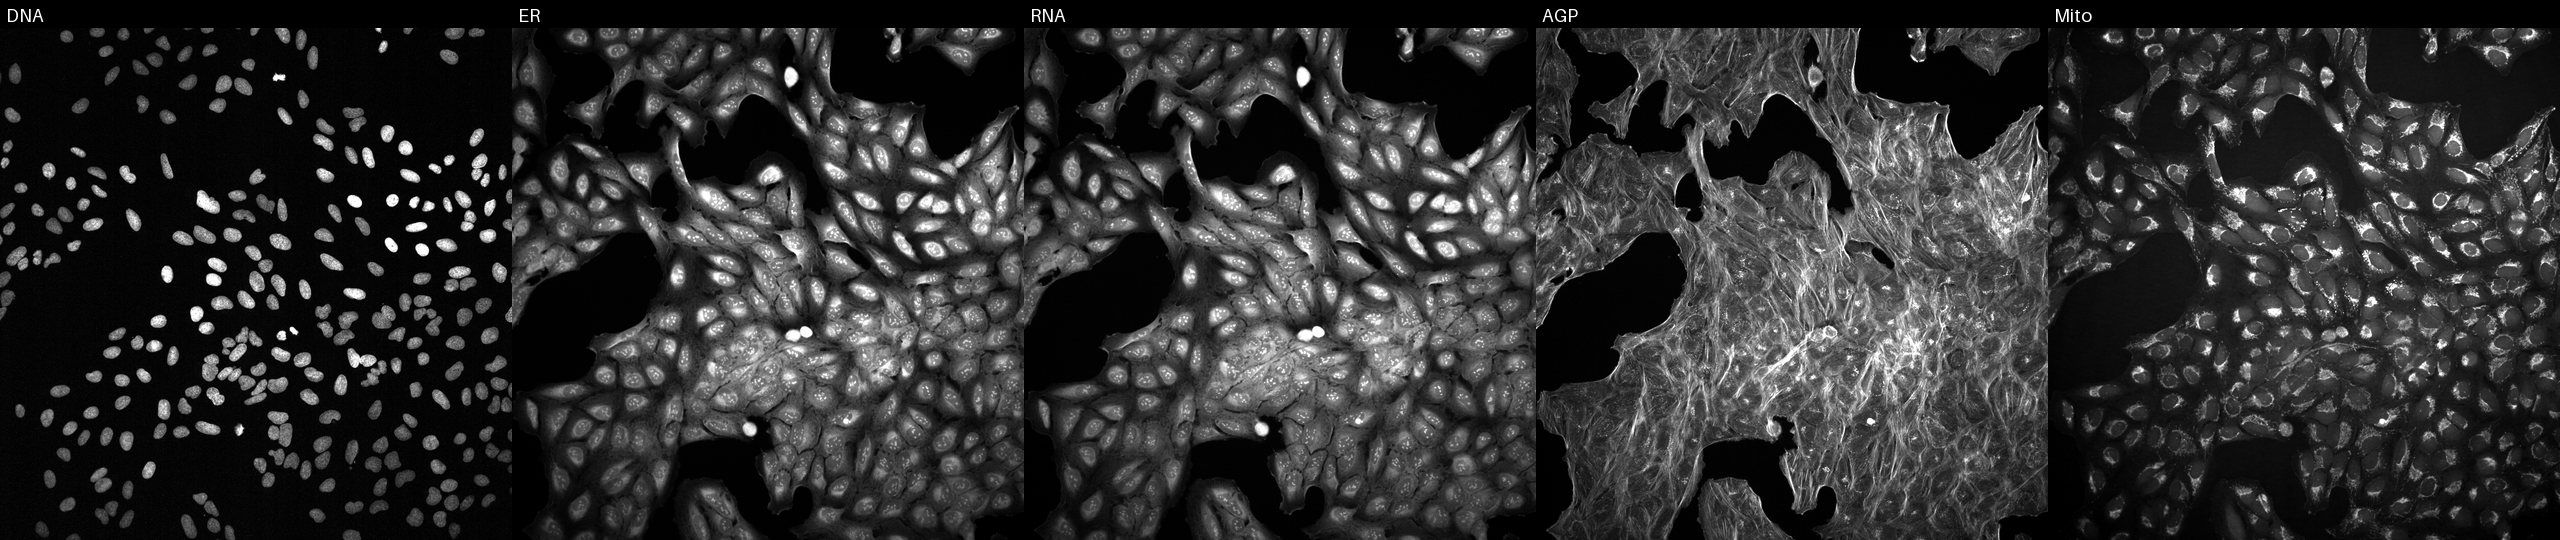
This image strip shows the five Cell Painting channels for a single field of U2OS cells exposed to DMSO alone as a negative control (JUMP id JCP2022_033924). Channels (left→right): Hoechst 33342, concanavalin A, SYTO 14, phalloidin and WGA, MitoTracker.